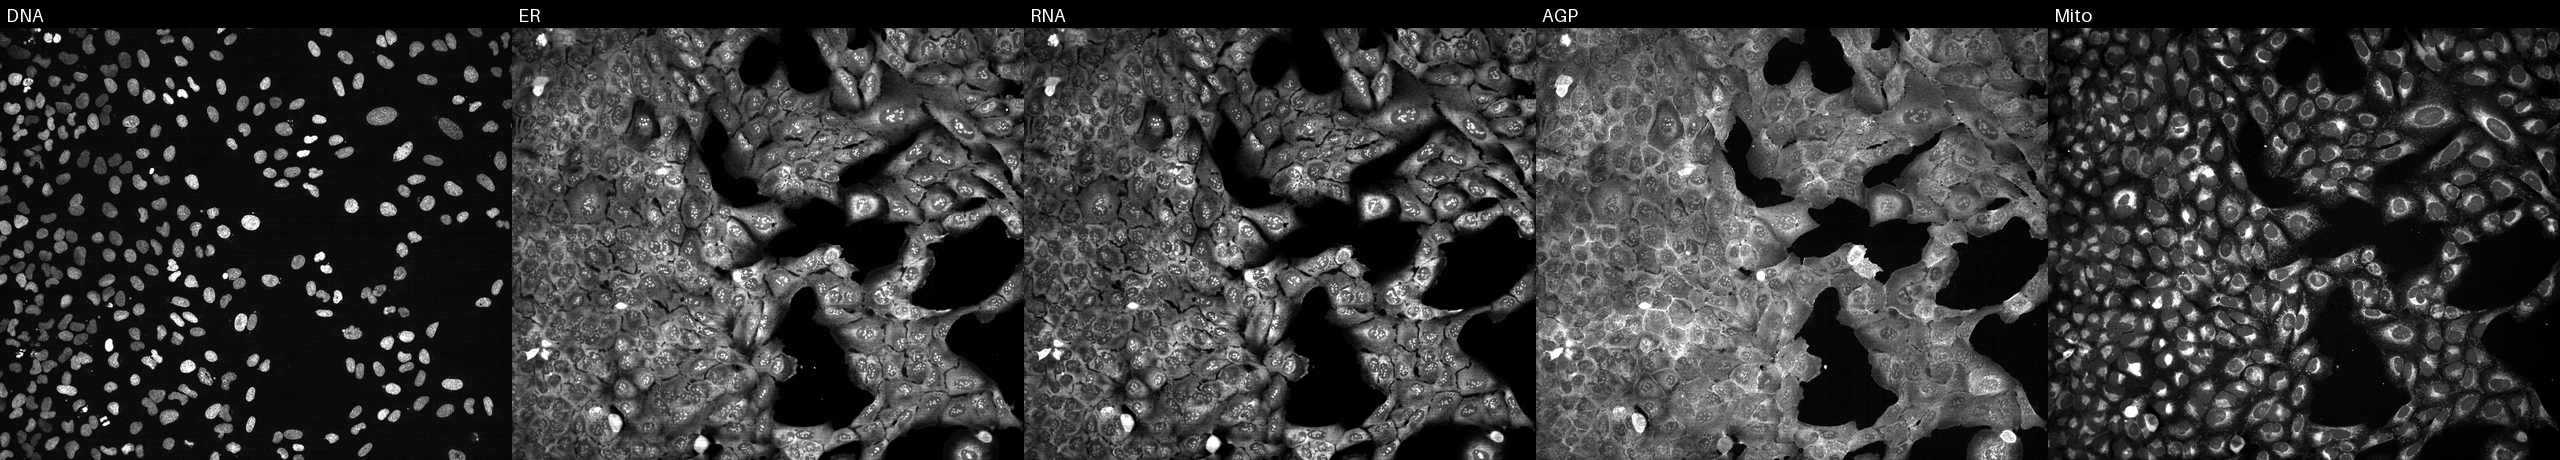
The five panels, left to right, show DNA, ER, RNA, AGP, and Mito. U2OS osteosarcoma cells following CRISPR knockout of ALDH3B1. Cell Painting assay, JUMP-CP dataset. Source 13, plate CP-CC9-R3-02, well E18.